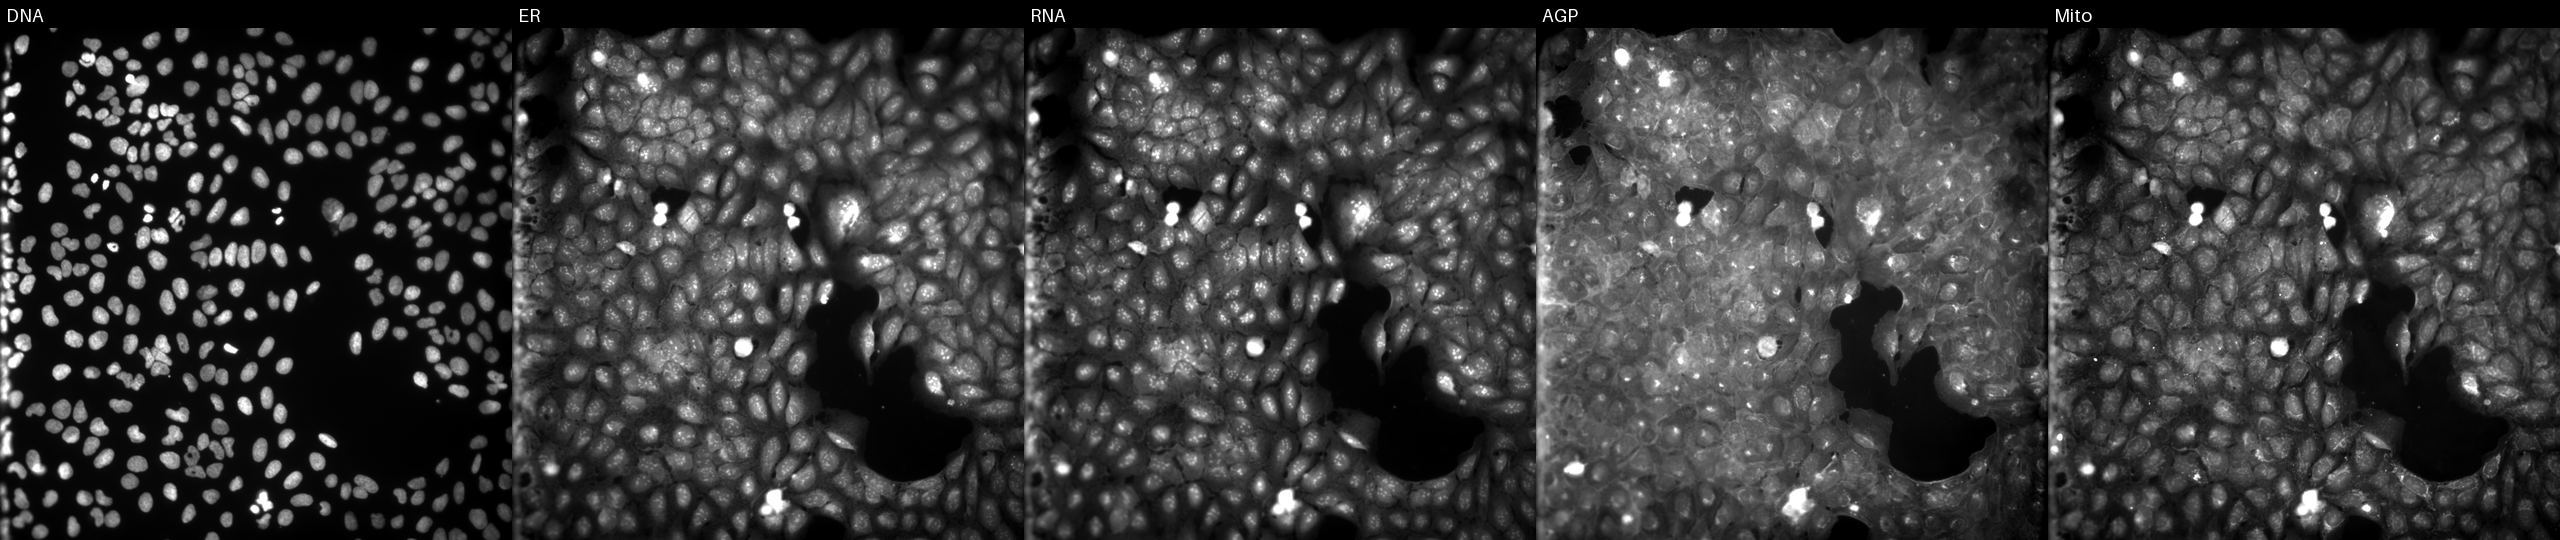
U2OS cells, Cell Painting assay, treated with a small-molecule compound (JUMP id JCP2022_098331). From left to right: Hoechst 33342, concanavalin A, SYTO 14, phalloidin and WGA, MitoTracker. Each panel is percentile-stretched 16-bit fluorescence.